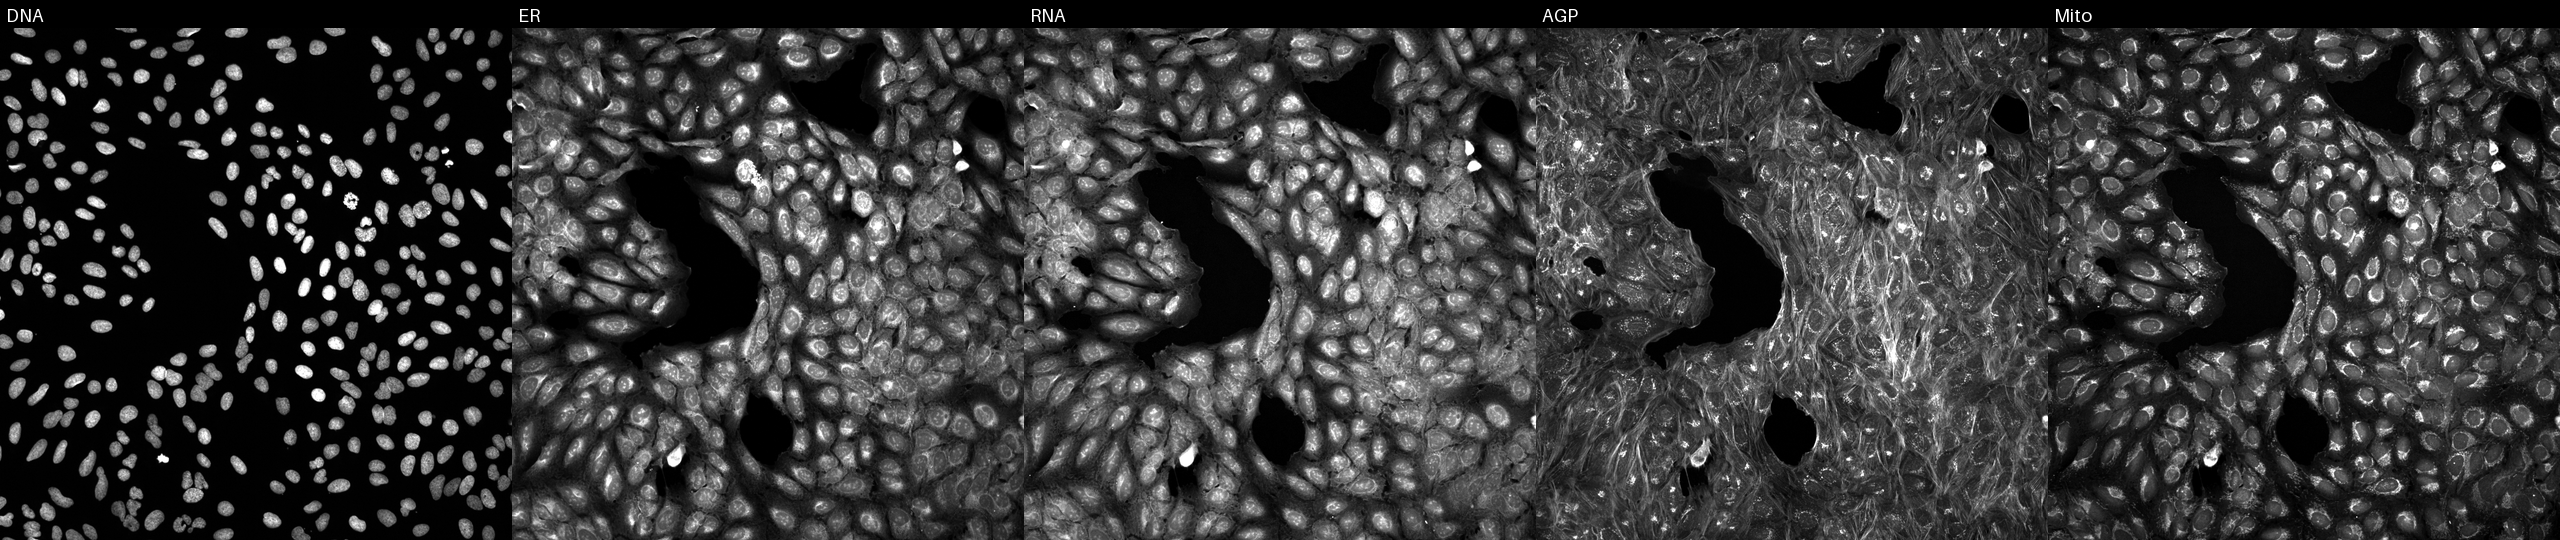
High-content fluorescence microscopy (Cell Painting). Cell line: U2OS. Perturbation: exposed to a small-molecule compound. Channels (left→right): Hoechst 33342, concanavalin A, SYTO 14, phalloidin and WGA, MitoTracker.